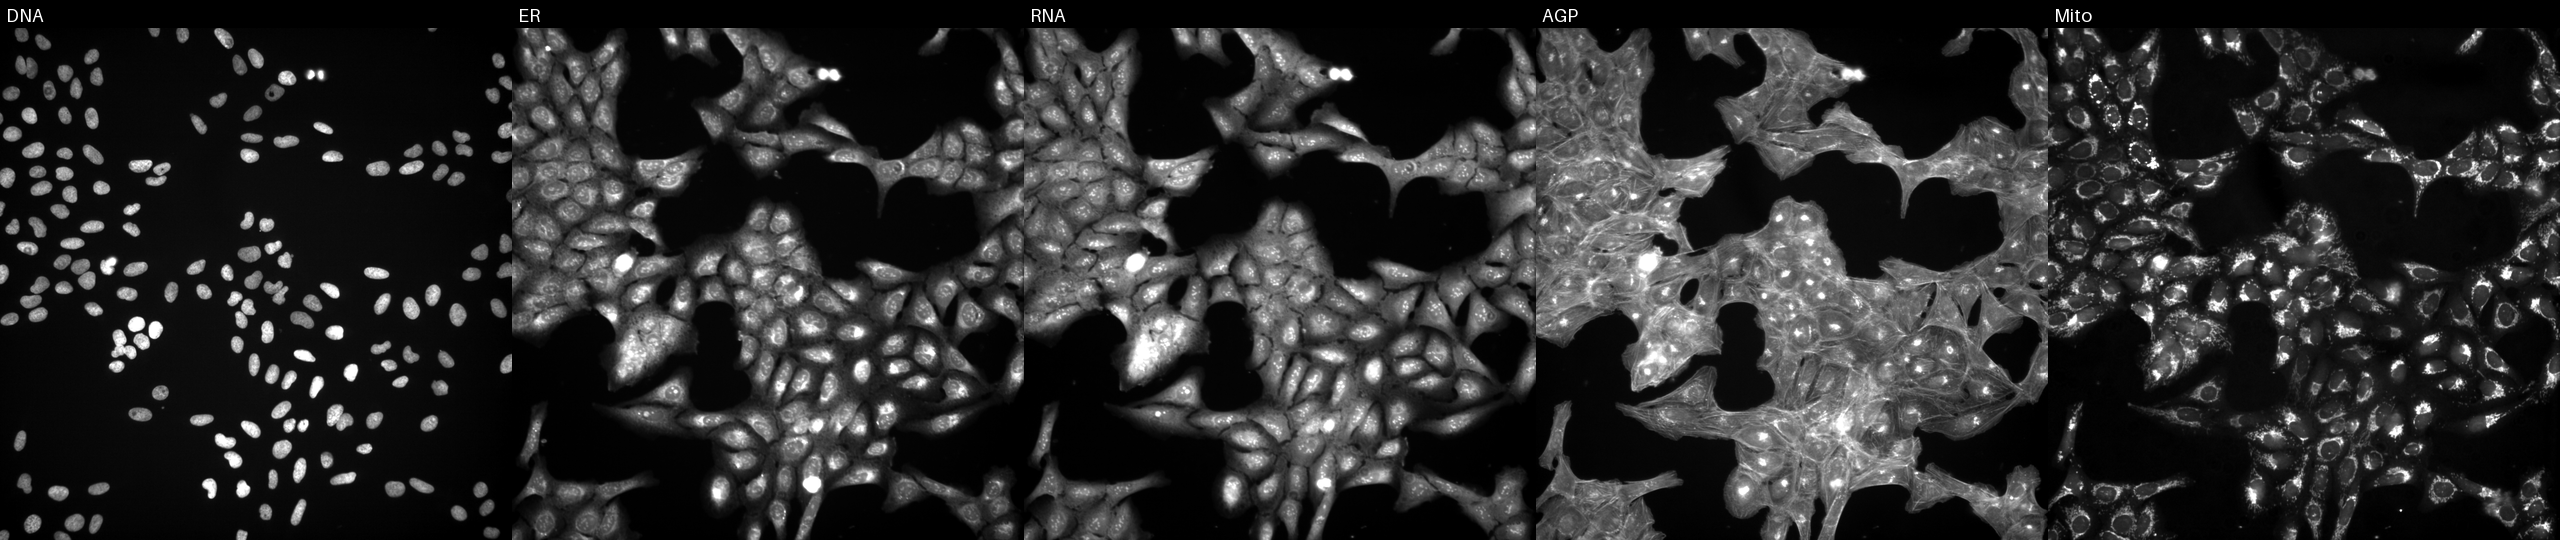
Five-channel Cell Painting image of U2OS cells treated with a small-molecule compound. Channels (left→right): DNA (nuclei); ER (endoplasmic reticulum); RNA (nucleoli and cytoplasmic RNA); AGP (actin cytoskeleton, Golgi, and plasma membrane); Mito (mitochondria). Source 3, plate JCPQC053, well I13.